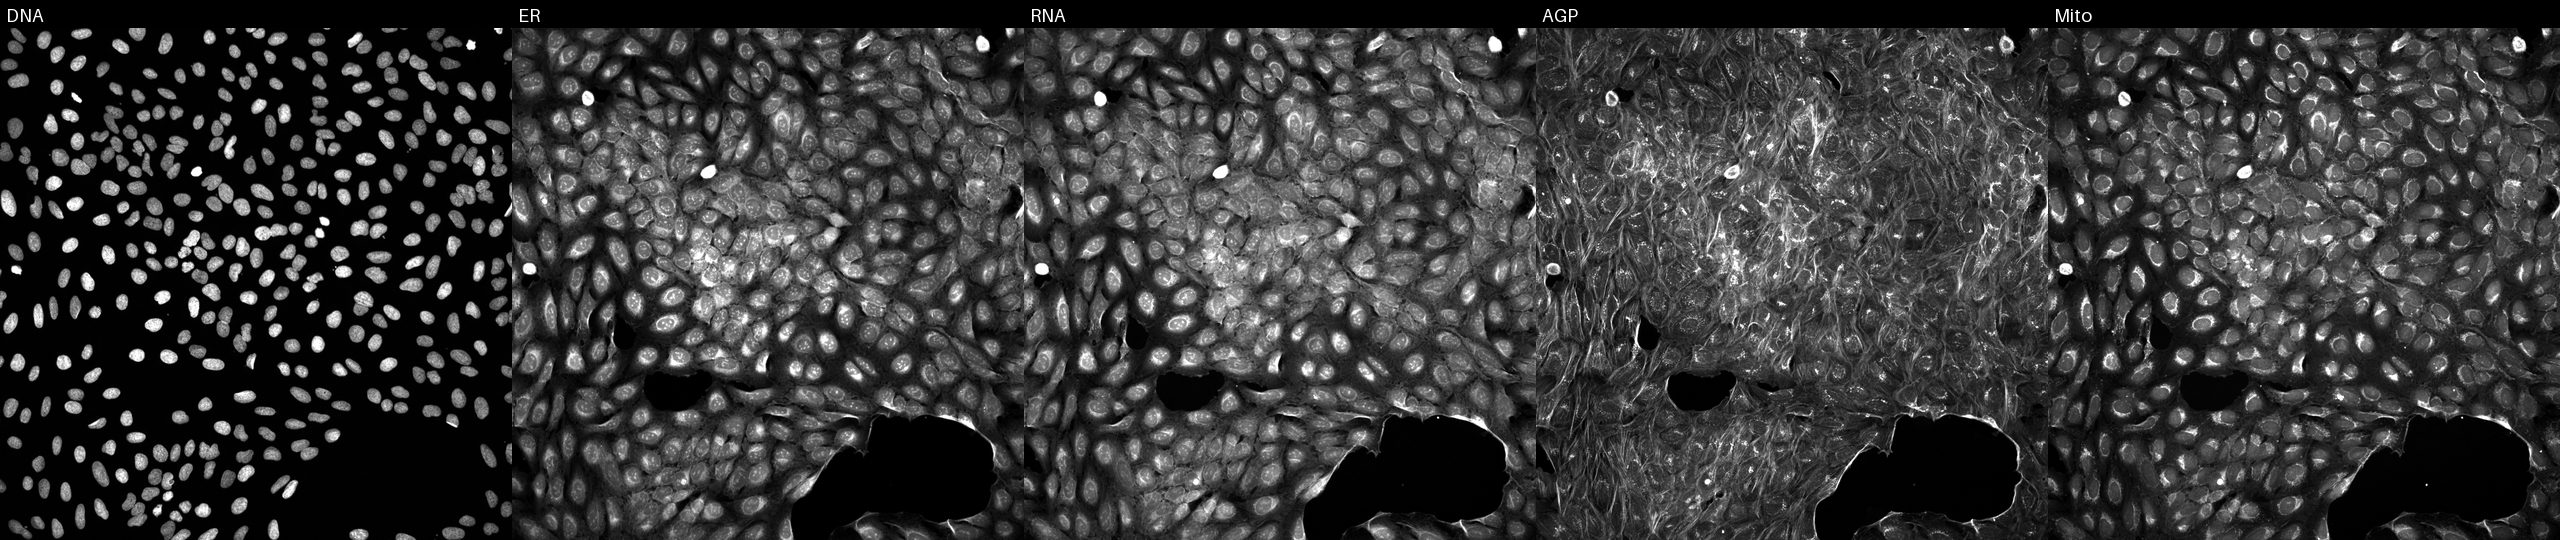
Five-channel Cell Painting image of U2OS cells treated with a small-molecule compound (JUMP id JCP2022_062697). Panels show, left to right, DNA, ER, RNA, AGP, and Mito.